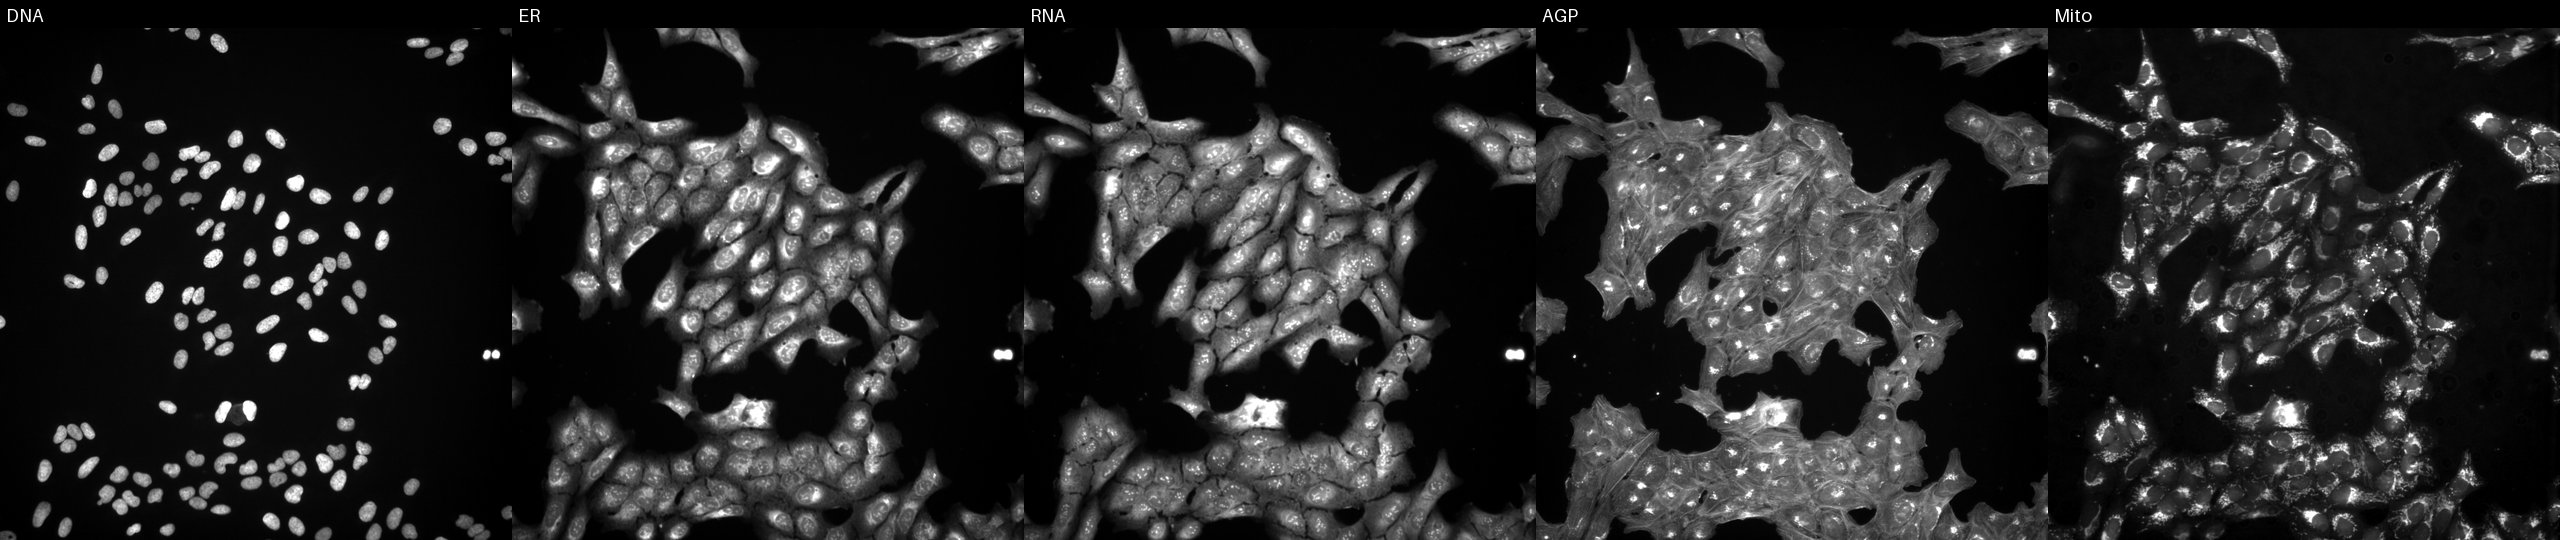
This image strip shows the five Cell Painting channels for a single field of U2OS cells exposed to DMSO alone as a negative control. Panels show, left to right, DNA, ER, RNA, AGP, and Mito.